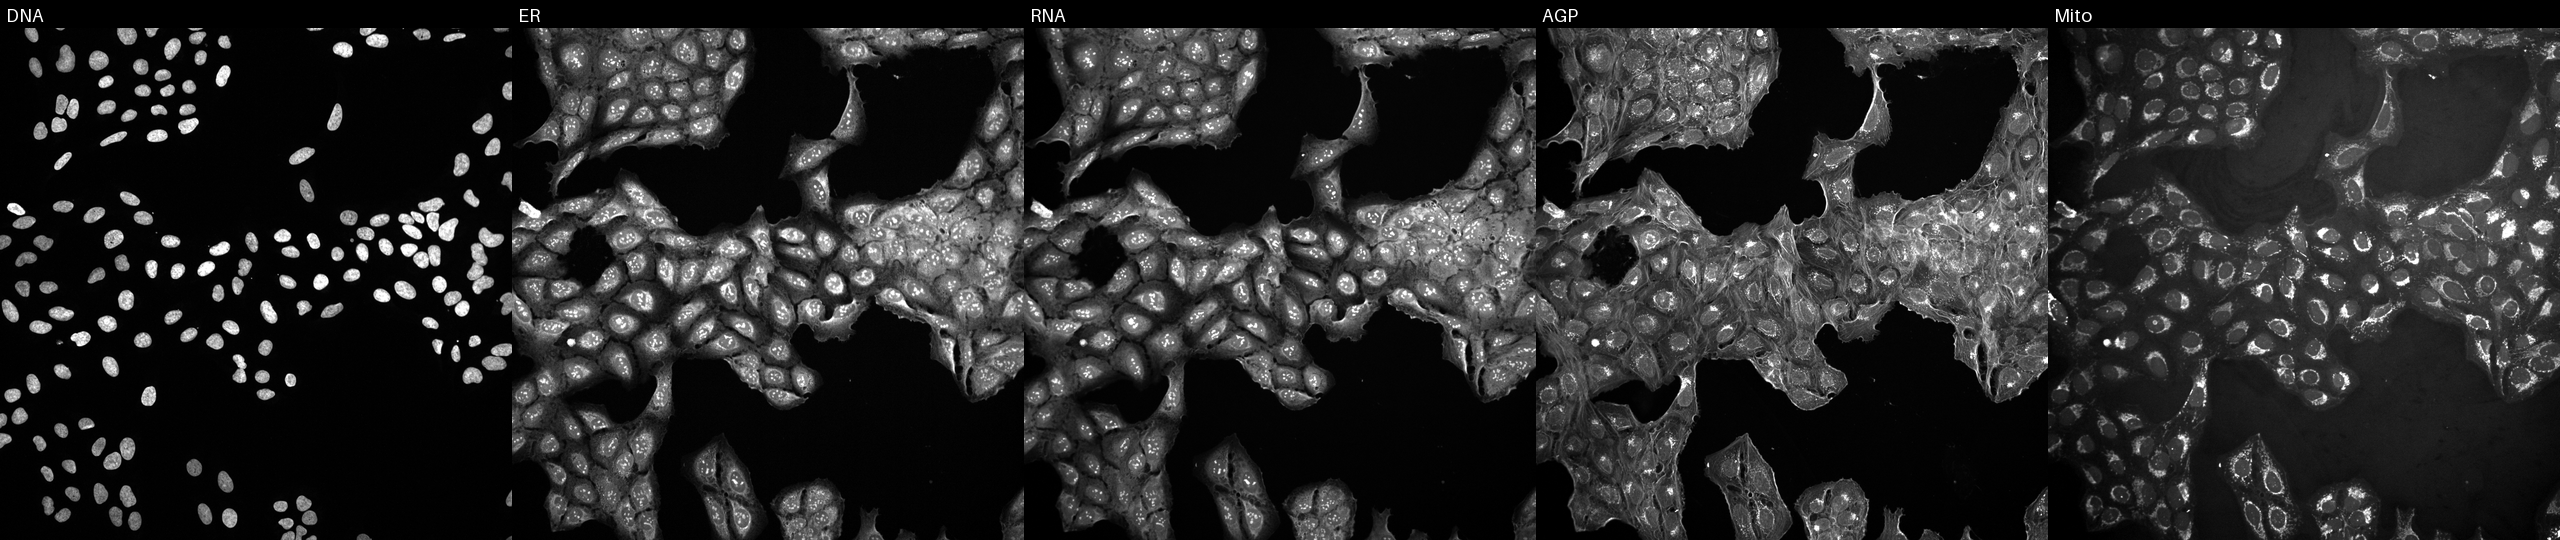
U2OS cells, Cell Painting assay, untreated (empty-well control) (JUMP id JCP2022_999999). The five panels, left to right, show Hoechst 33342, concanavalin A, SYTO 14, phalloidin and WGA, MitoTracker. Each panel is percentile-stretched 16-bit fluorescence. Source 10, plate Dest210531-152149, well P10.